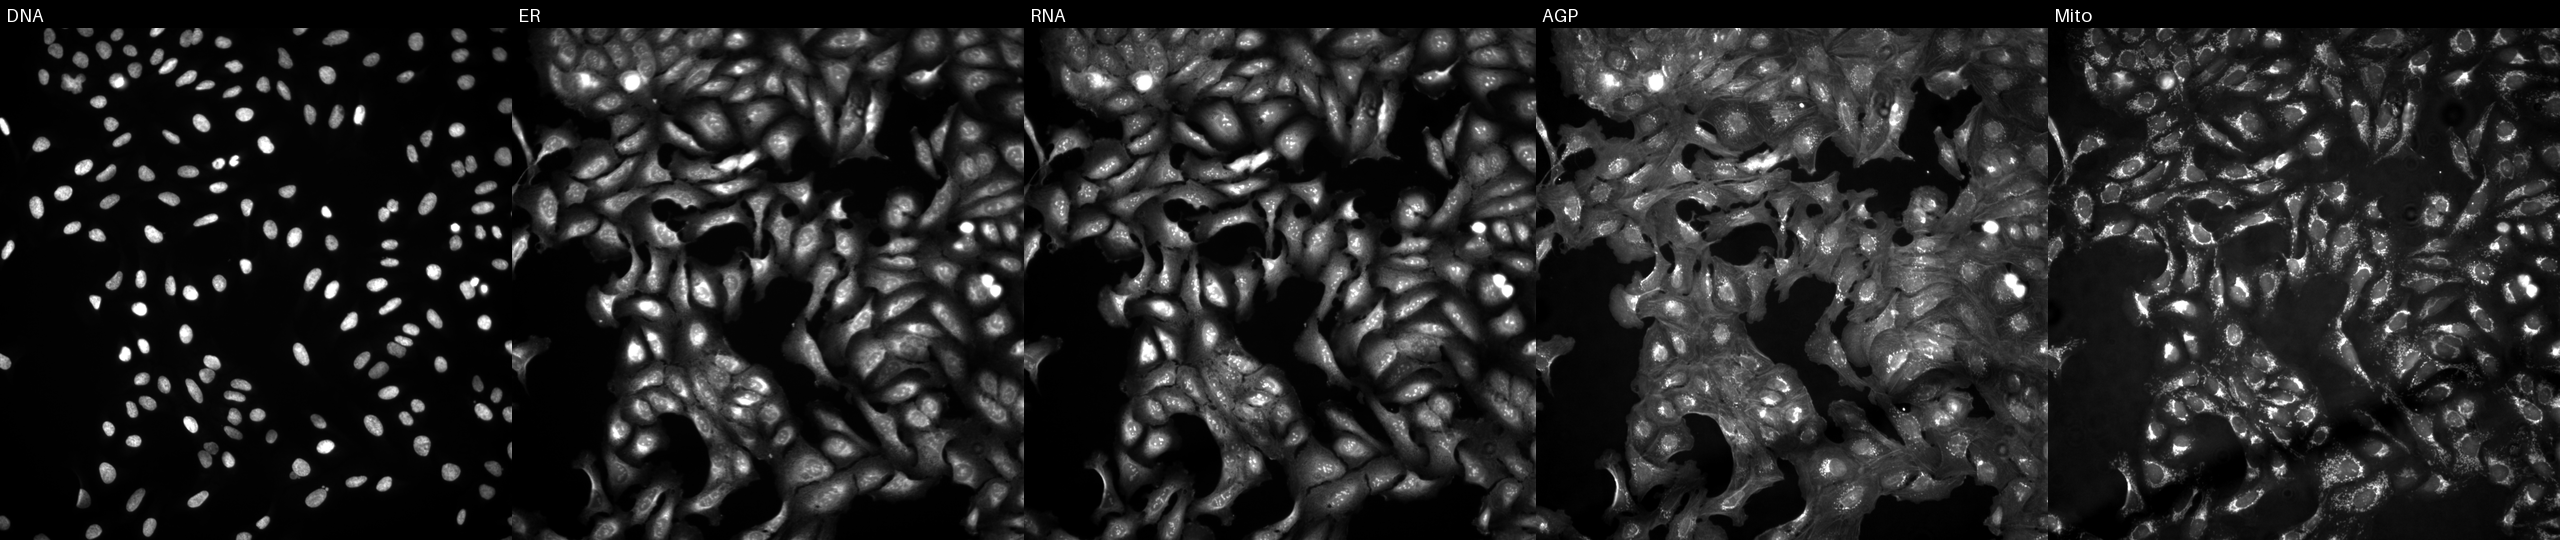
High-content fluorescence microscopy (Cell Painting). Cell line: U2OS. Perturbation: in an empty control well (no perturbation). Channels (left→right): DNA, ER, RNA, AGP, and Mito.